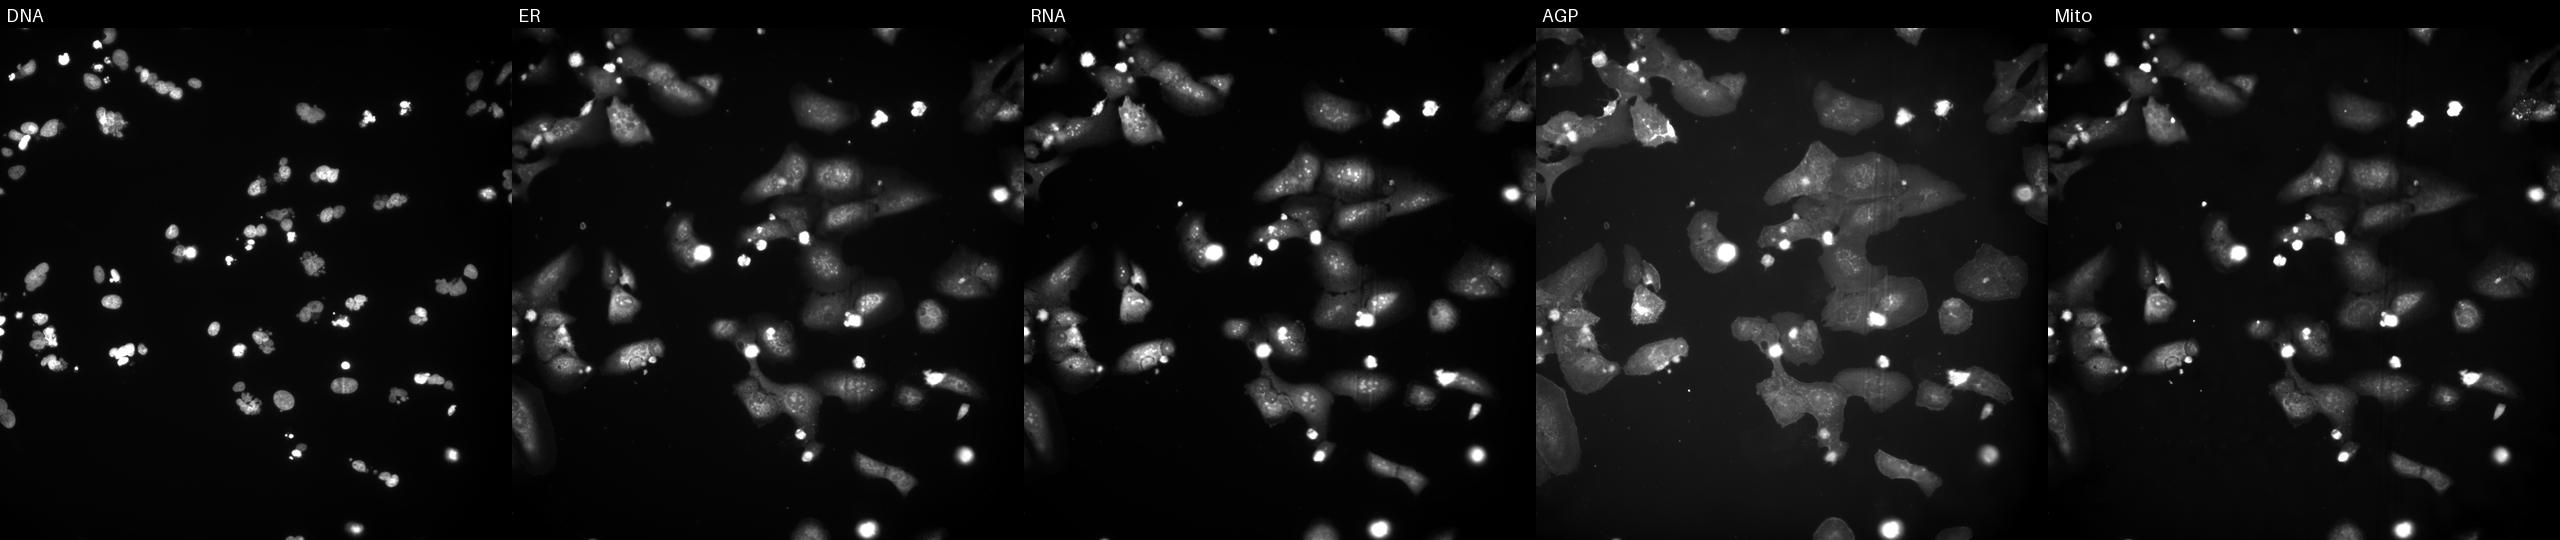
JUMP Cell Painting — COMPOUND plate. U2OS cells treated with a small-molecule compound (InChIKey VOKHHJBYBYYDOP-UHFFFAOYSA-N). From left to right: DNA, ER, RNA, AGP, and Mito.